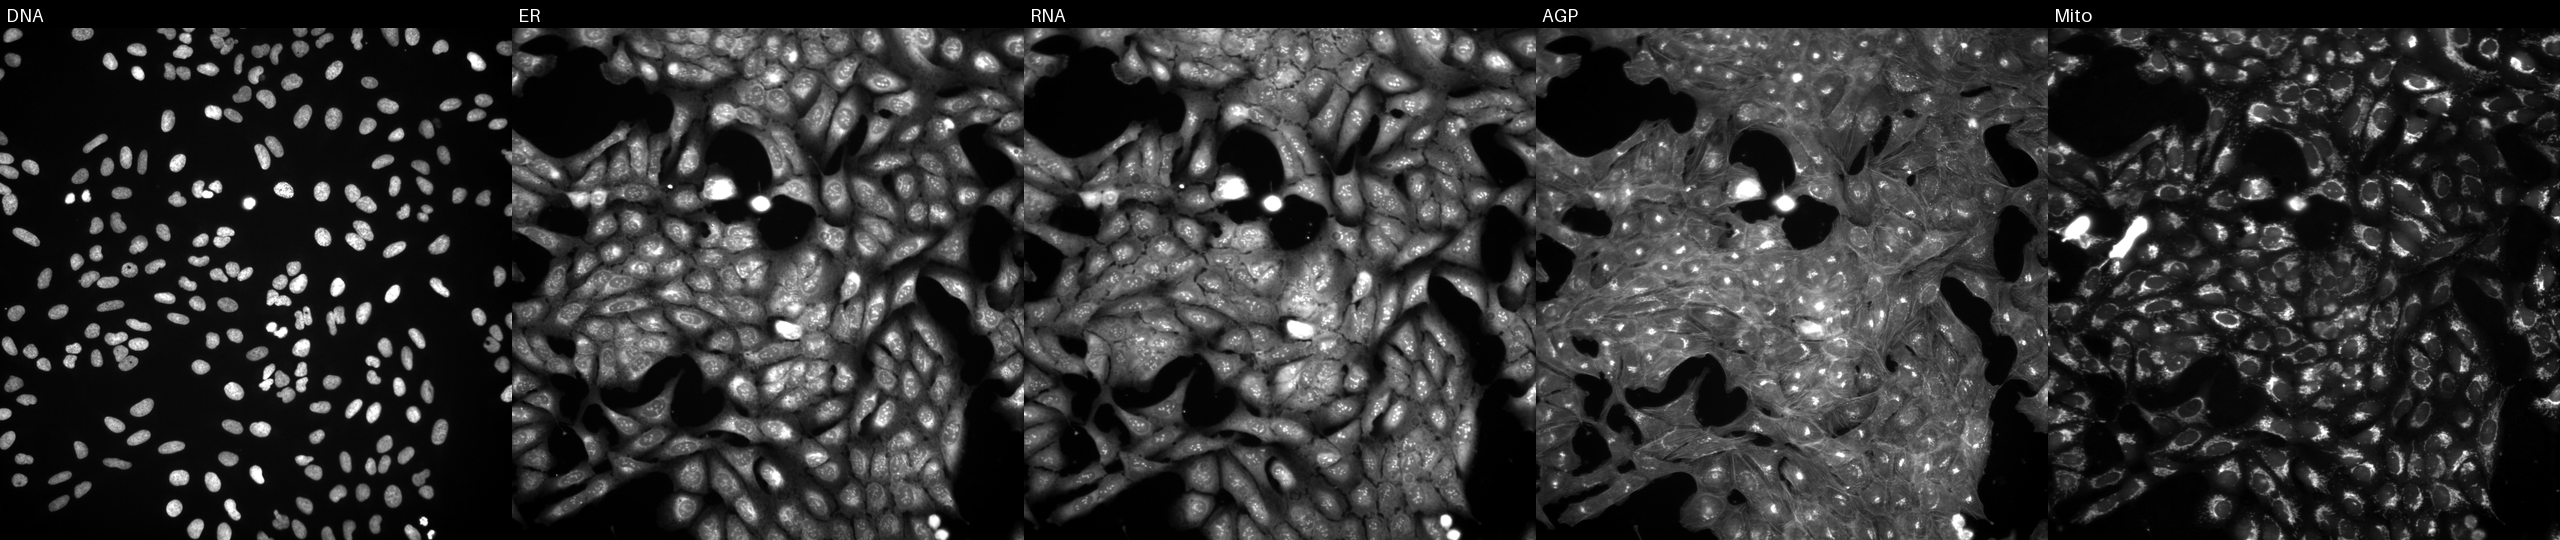
Panels show, left to right, Hoechst 33342, concanavalin A, SYTO 14, phalloidin and WGA, MitoTracker. U2OS osteosarcoma cells treated with a small-molecule compound (InChIKey WOOVPNOEAOLADY-UHFFFAOYSA-N). Cell Painting assay, JUMP-CP dataset.